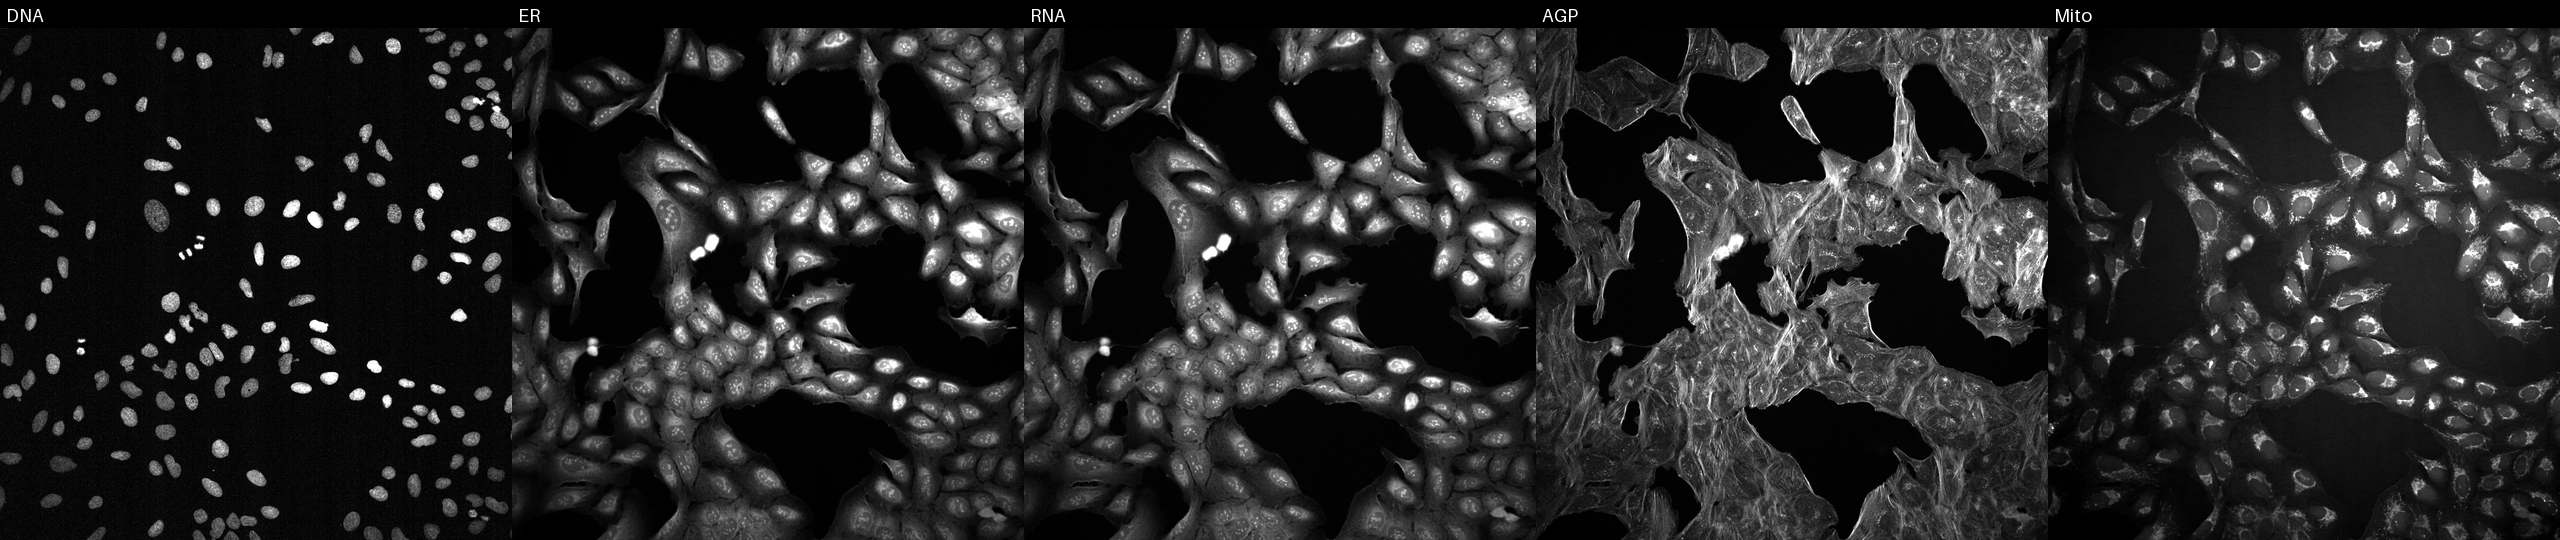
JUMP Cell Painting — TARGET2 plate. U2OS cells perturbed with a small-molecule compound (InChIKey QQGWEXFLMJGCAL-UHFFFAOYSA-N) (JUMP id JCP2022_075182). From left to right: Hoechst 33342, concanavalin A, SYTO 14, phalloidin and WGA, MitoTracker. Source 2, plate 1053599503, well J05.